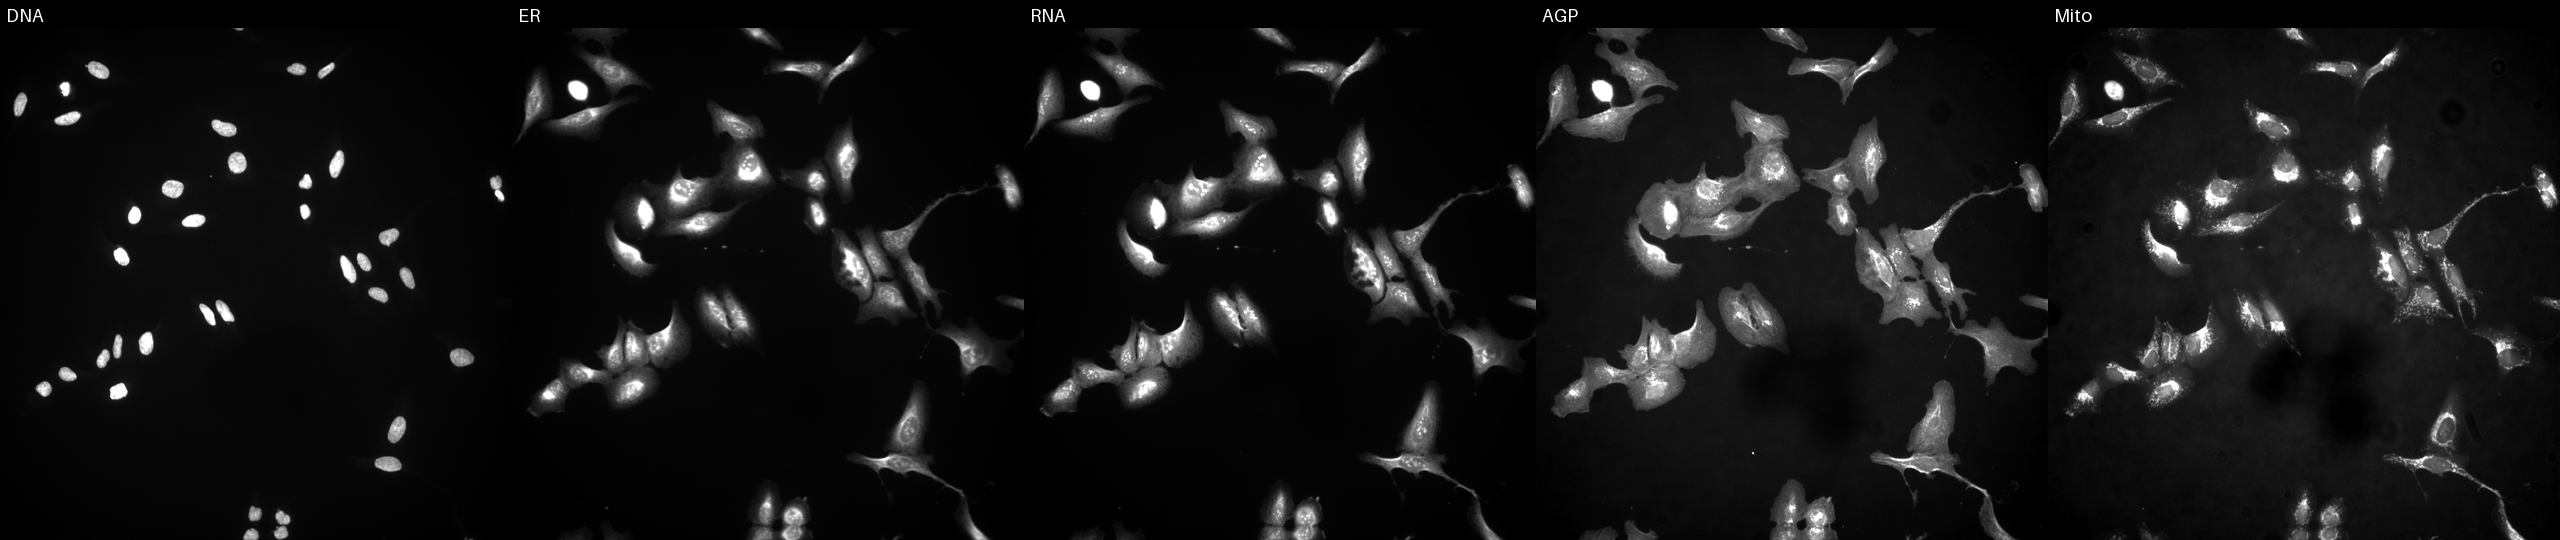
JUMP Cell Painting — ORF plate. U2OS cells overexpressing CH507-42P11.6 via ORF transduction. From left to right: DNA, ER, RNA, AGP, and Mito.